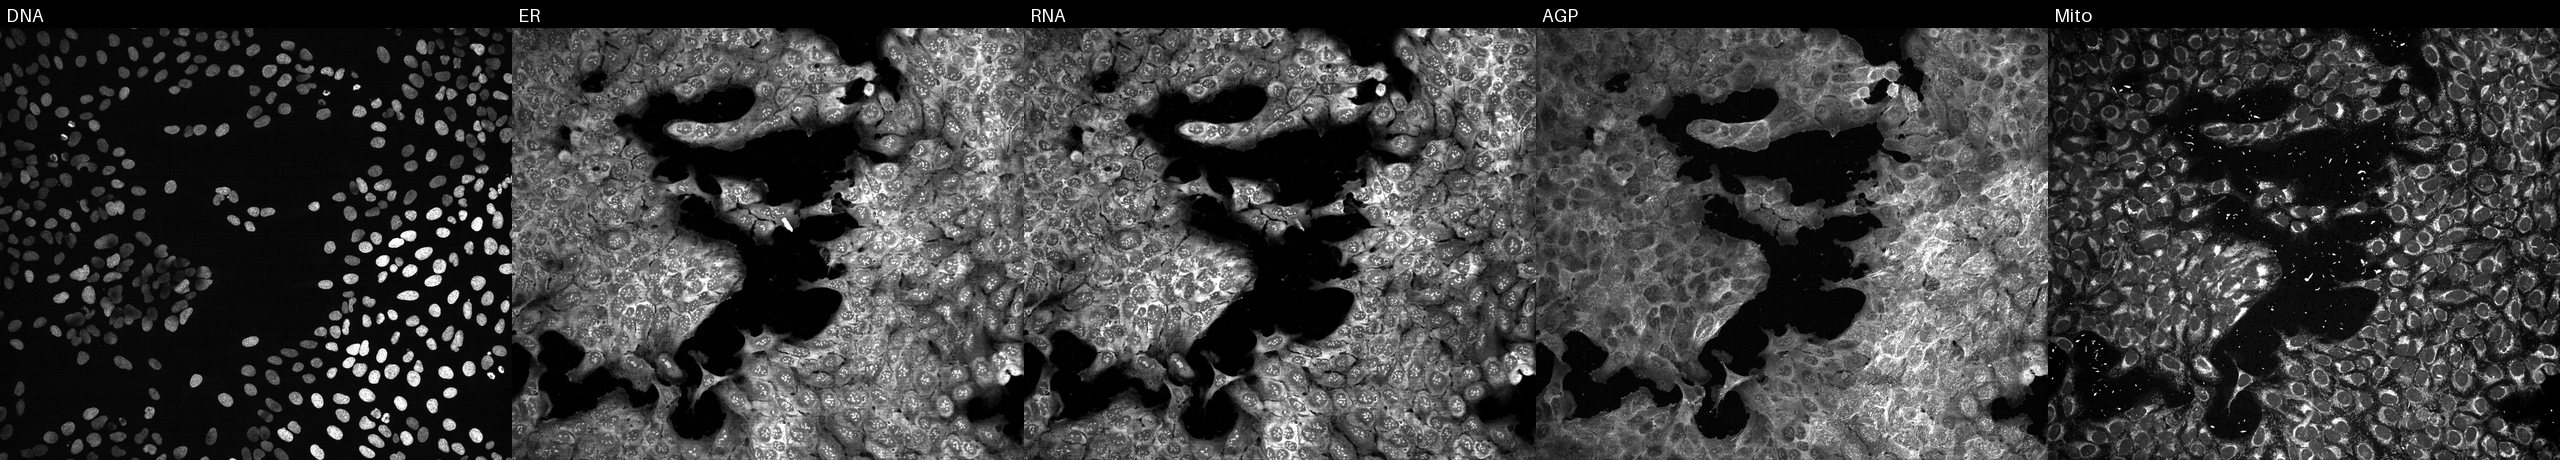
JUMP Cell Painting — CRISPR plate. U2OS cells treated with LY2109761 (positive-control compound). Channels (left→right): DNA (nuclei); ER (endoplasmic reticulum); RNA (nucleoli and cytoplasmic RNA); AGP (actin cytoskeleton, Golgi, and plasma membrane); Mito (mitochondria). Source 13, plate CP-CC9-R3-01, well E01.